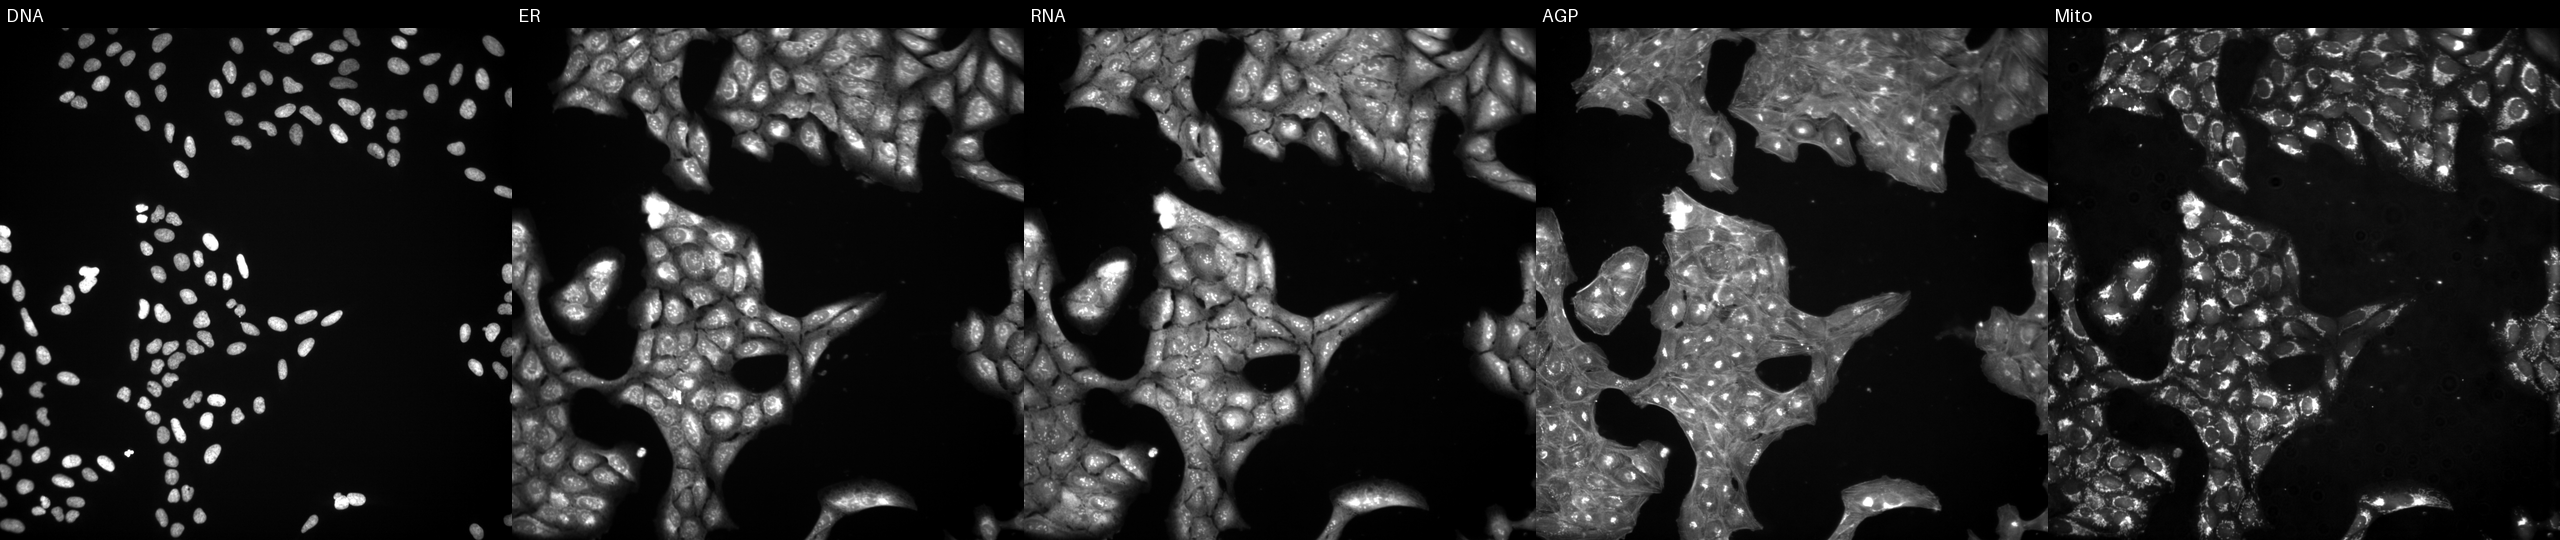
Channels (left→right): DNA, ER, RNA, AGP, and Mito. U2OS osteosarcoma cells perturbed with a small-molecule compound (InChIKey MENNDDDTIIZDDN-UHFFFAOYSA-N). Cell Painting assay, JUMP-CP dataset.